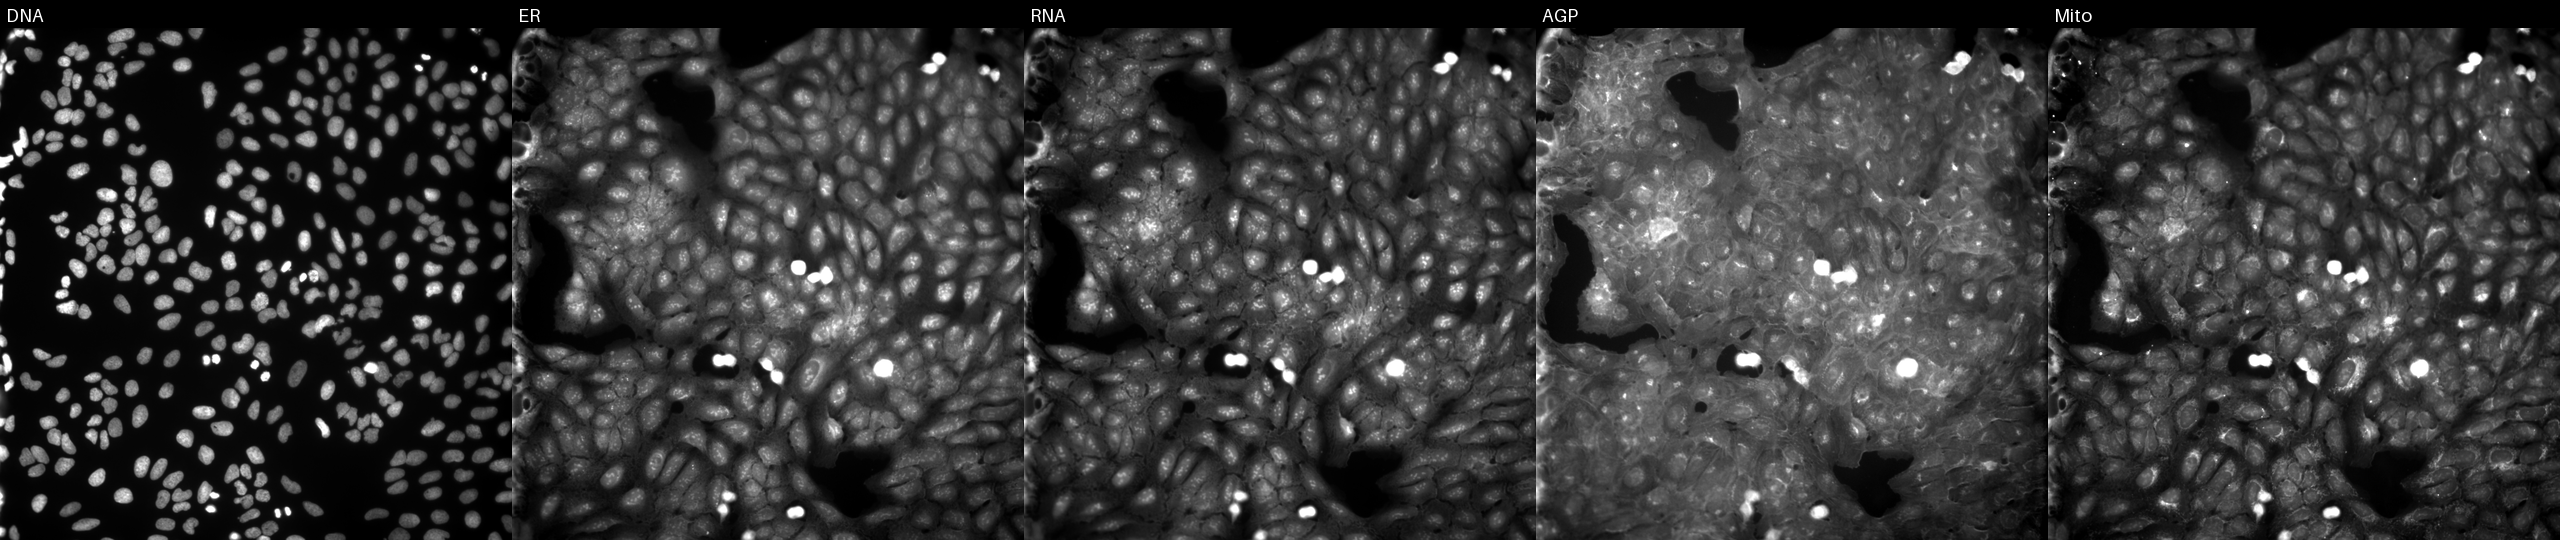
This image strip shows the five Cell Painting channels for a single field of U2OS cells treated with a small-molecule compound [SMILES: Nc1ccc(Oc2ccc3c(c2)C(=O)N(CCO)C3=O)cc1] (JUMP id JCP2022_005846). The five panels, left to right, show DNA, ER, RNA, AGP, and Mito. Source 9, plate GR00003381, well V08.